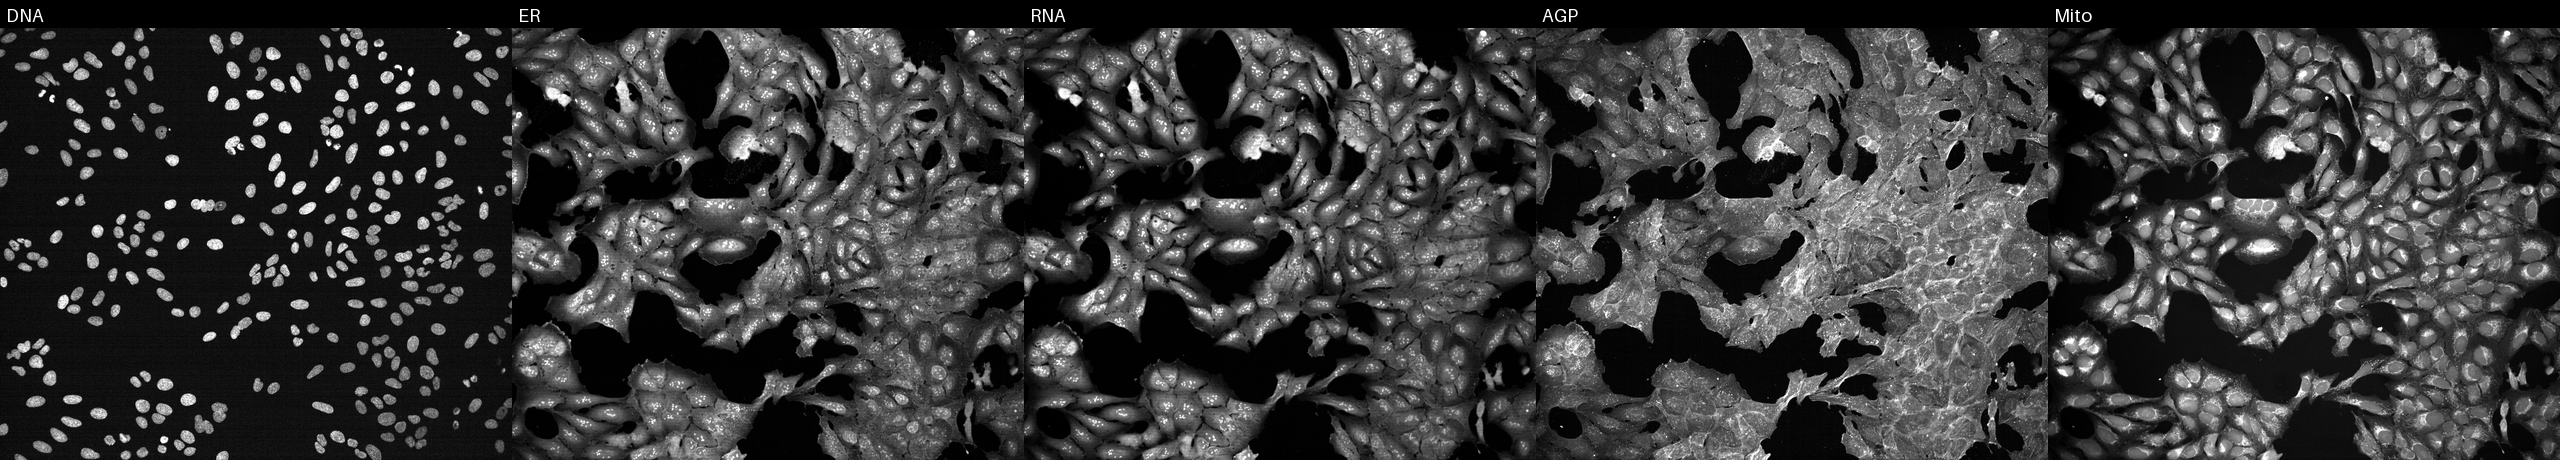
High-content fluorescence microscopy (Cell Painting). Cell line: U2OS. Perturbation: exposed to a small-molecule compound. The five panels, left to right, show DNA (nuclei); ER (endoplasmic reticulum); RNA (nucleoli and cytoplasmic RNA); AGP (actin cytoskeleton, Golgi, and plasma membrane); Mito (mitochondria).